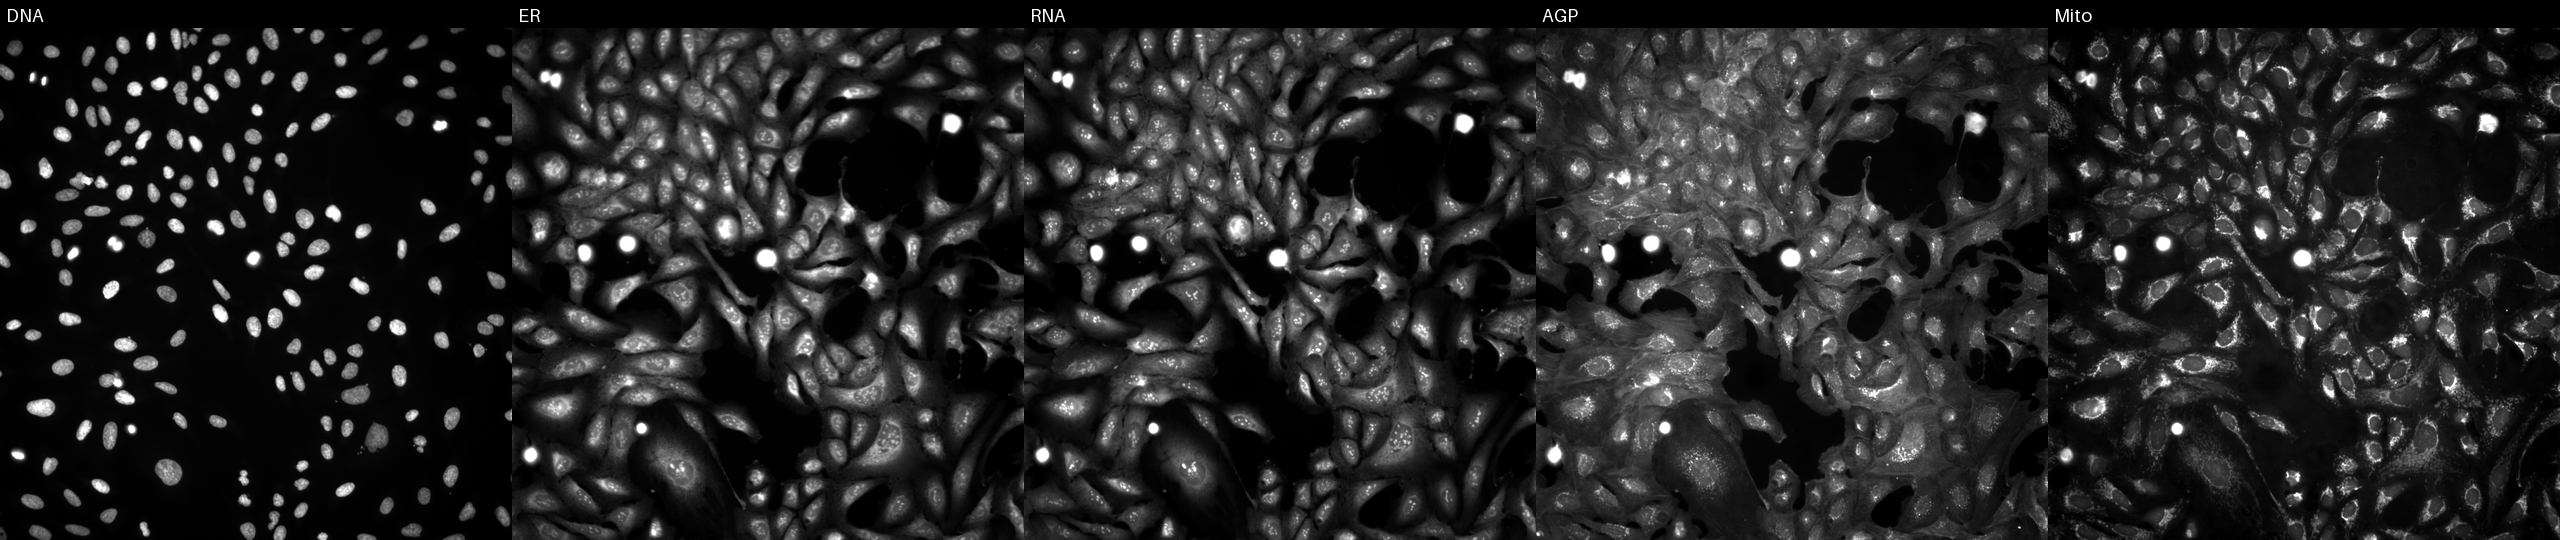
This image strip shows the five Cell Painting channels for a single field of U2OS cells in an empty control well (no perturbation) (JUMP id JCP2022_999999). Panels show, left to right, Hoechst 33342, concanavalin A, SYTO 14, phalloidin and WGA, MitoTracker. Source 4, plate BR00124793, well I11.